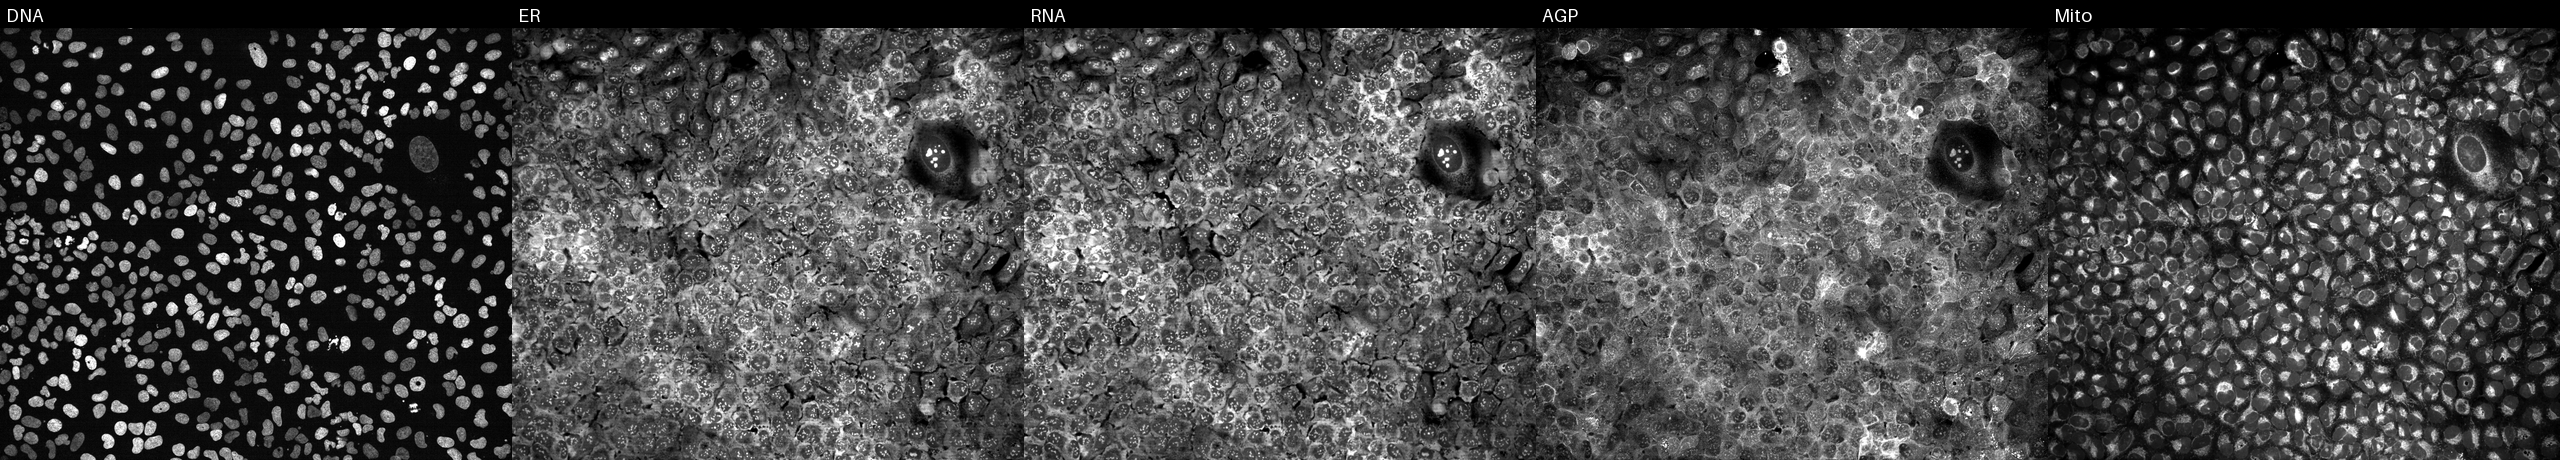
The five panels, left to right, show DNA, ER, RNA, AGP, and Mito. U2OS osteosarcoma cells with RAB3C knocked out by CRISPR (JUMP id JCP2022_805771). Cell Painting assay, JUMP-CP dataset.